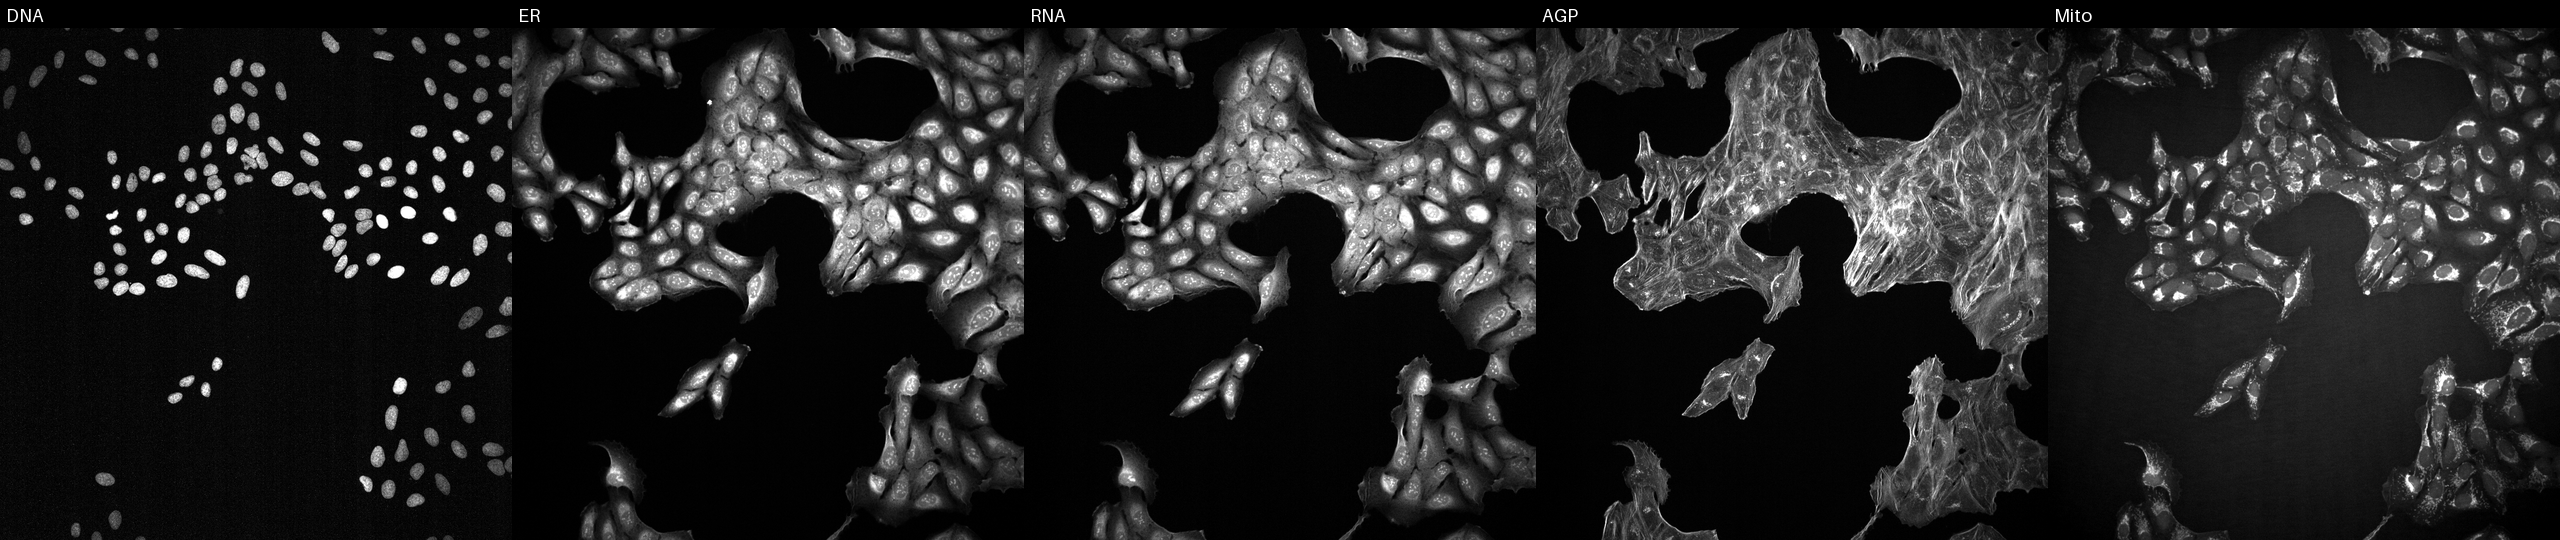
JUMP Cell Painting — TARGET2 plate. U2OS cells exposed to DMSO alone as a negative control (JUMP id JCP2022_033924). Panels show, left to right, Hoechst 33342, concanavalin A, SYTO 14, phalloidin and WGA, MitoTracker.